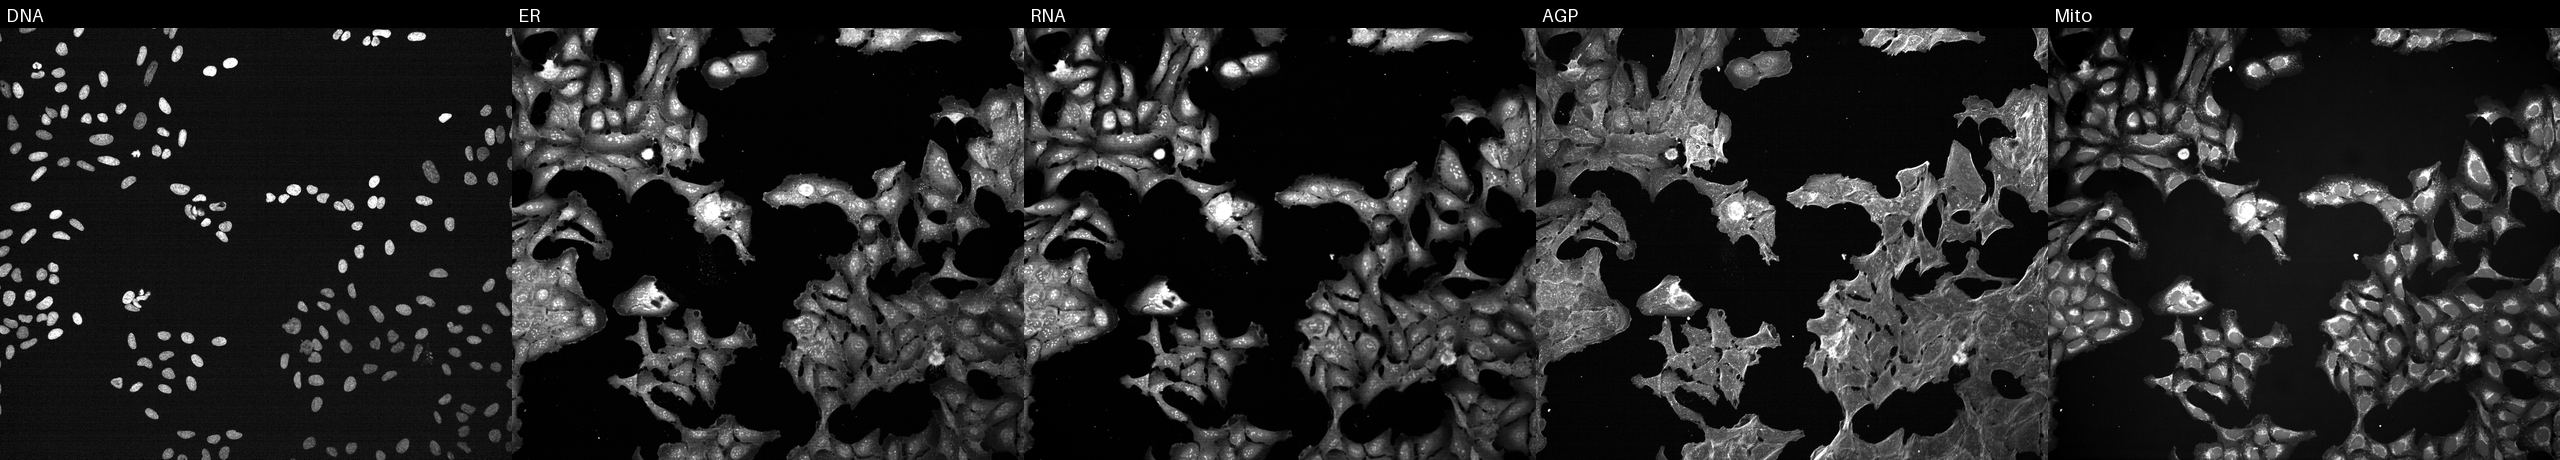
Five-channel Cell Painting image of U2OS cells exposed to a small-molecule compound (InChIKey NITYDPDXAAFEIT-UHFFFAOYSA-N) (JUMP id JCP2022_059269). Panels show, left to right, DNA (nuclei); ER (endoplasmic reticulum); RNA (nucleoli and cytoplasmic RNA); AGP (actin cytoskeleton, Golgi, and plasma membrane); Mito (mitochondria).